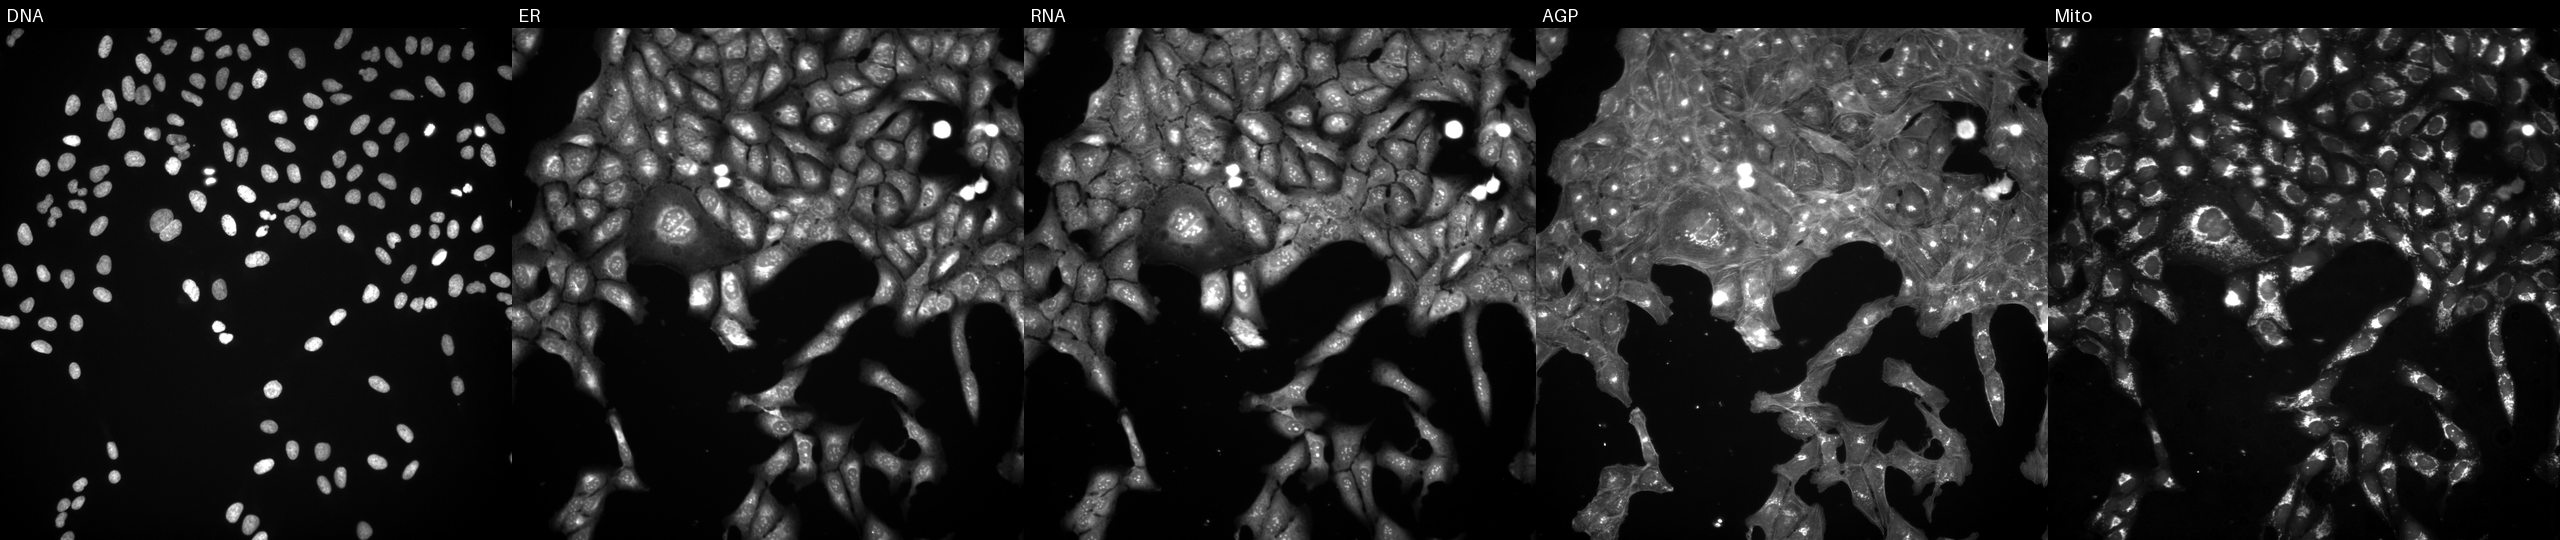
This image strip shows the five Cell Painting channels for a single field of U2OS cells treated with a small-molecule compound (InChIKey XXRCUYVCPSWGCC-UHFFFAOYSA-N) [SMILES: CCOC(=O)C(C)=O]. Channels (left→right): Hoechst 33342, concanavalin A, SYTO 14, phalloidin and WGA, MitoTracker.